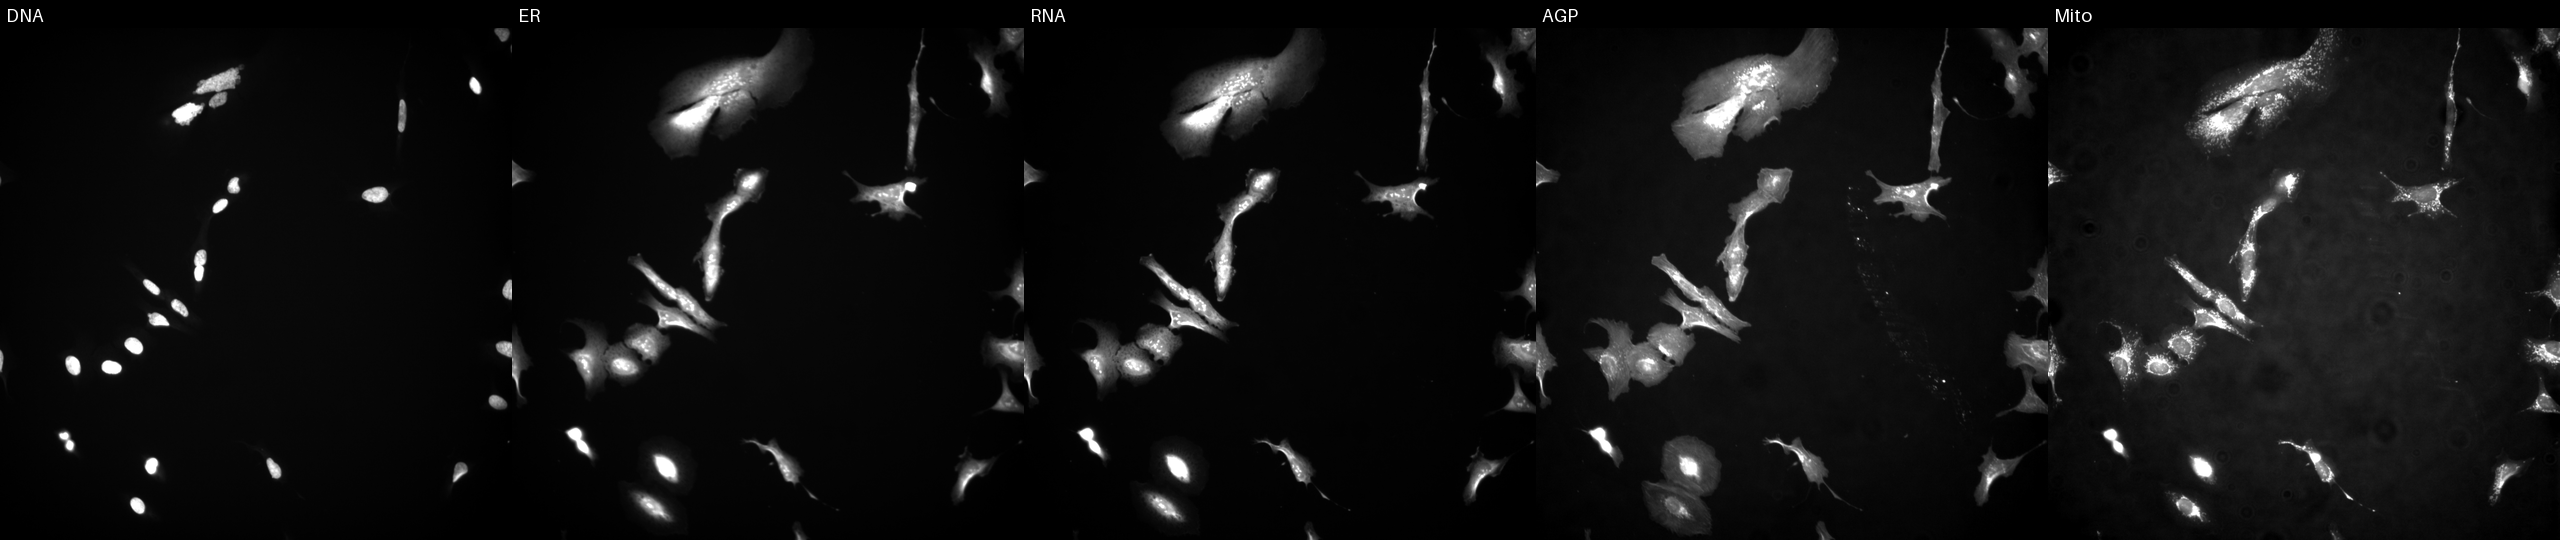
JUMP Cell Painting — ORF plate. U2OS cells overexpressing ZNF267 via ORF transduction. From left to right: DNA (nuclei); ER (endoplasmic reticulum); RNA (nucleoli and cytoplasmic RNA); AGP (actin cytoskeleton, Golgi, and plasma membrane); Mito (mitochondria). Source 4, plate BR00117035, well O07.